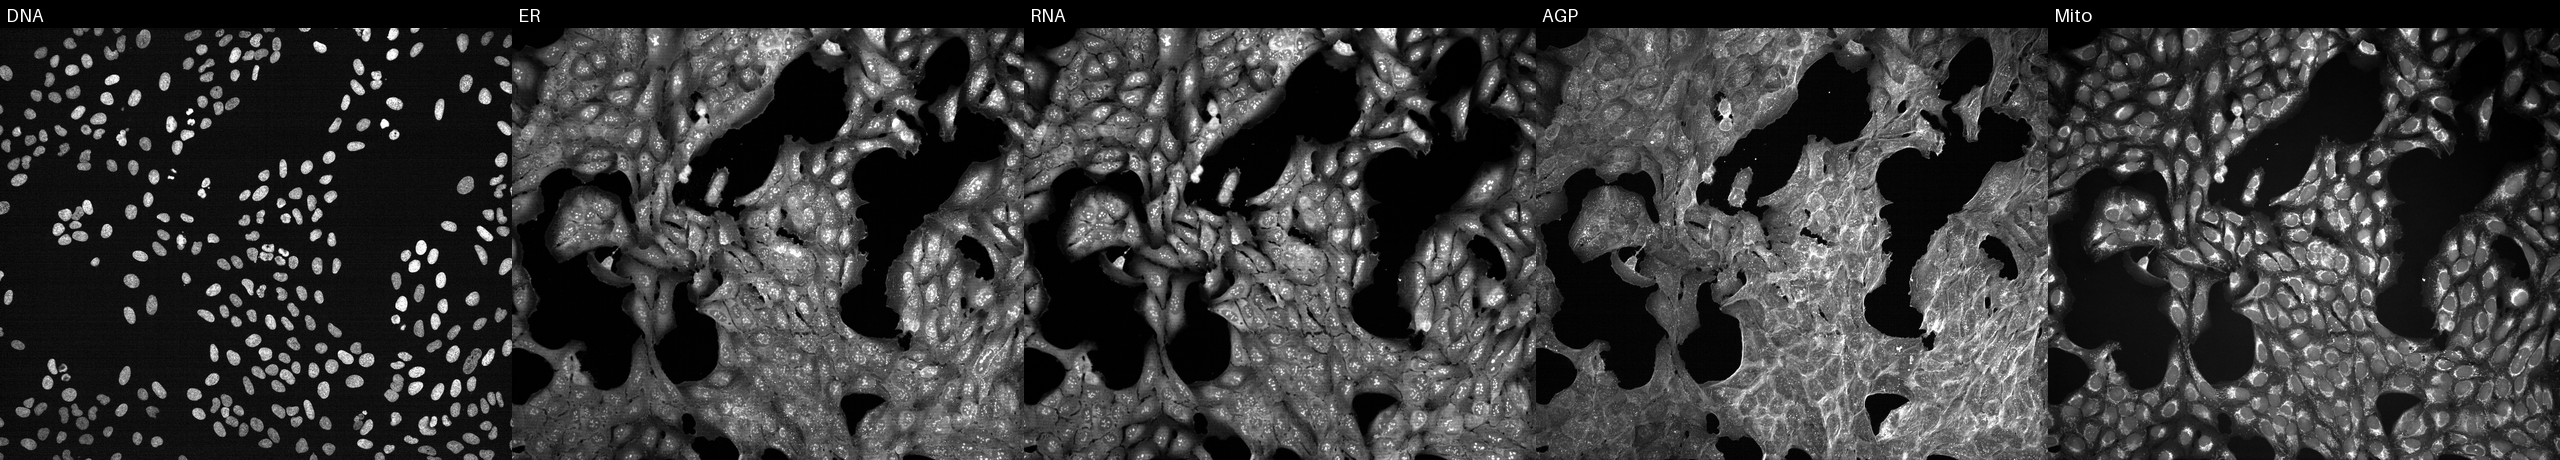
Channels (left→right): DNA (nuclei); ER (endoplasmic reticulum); RNA (nucleoli and cytoplasmic RNA); AGP (actin cytoskeleton, Golgi, and plasma membrane); Mito (mitochondria). U2OS osteosarcoma cells exposed to a small-molecule compound (InChIKey WJBLNOPPDWQMCH-UHFFFAOYSA-N). Cell Painting assay, JUMP-CP dataset. Source 7, plate CP3-SC1-25, well O02.